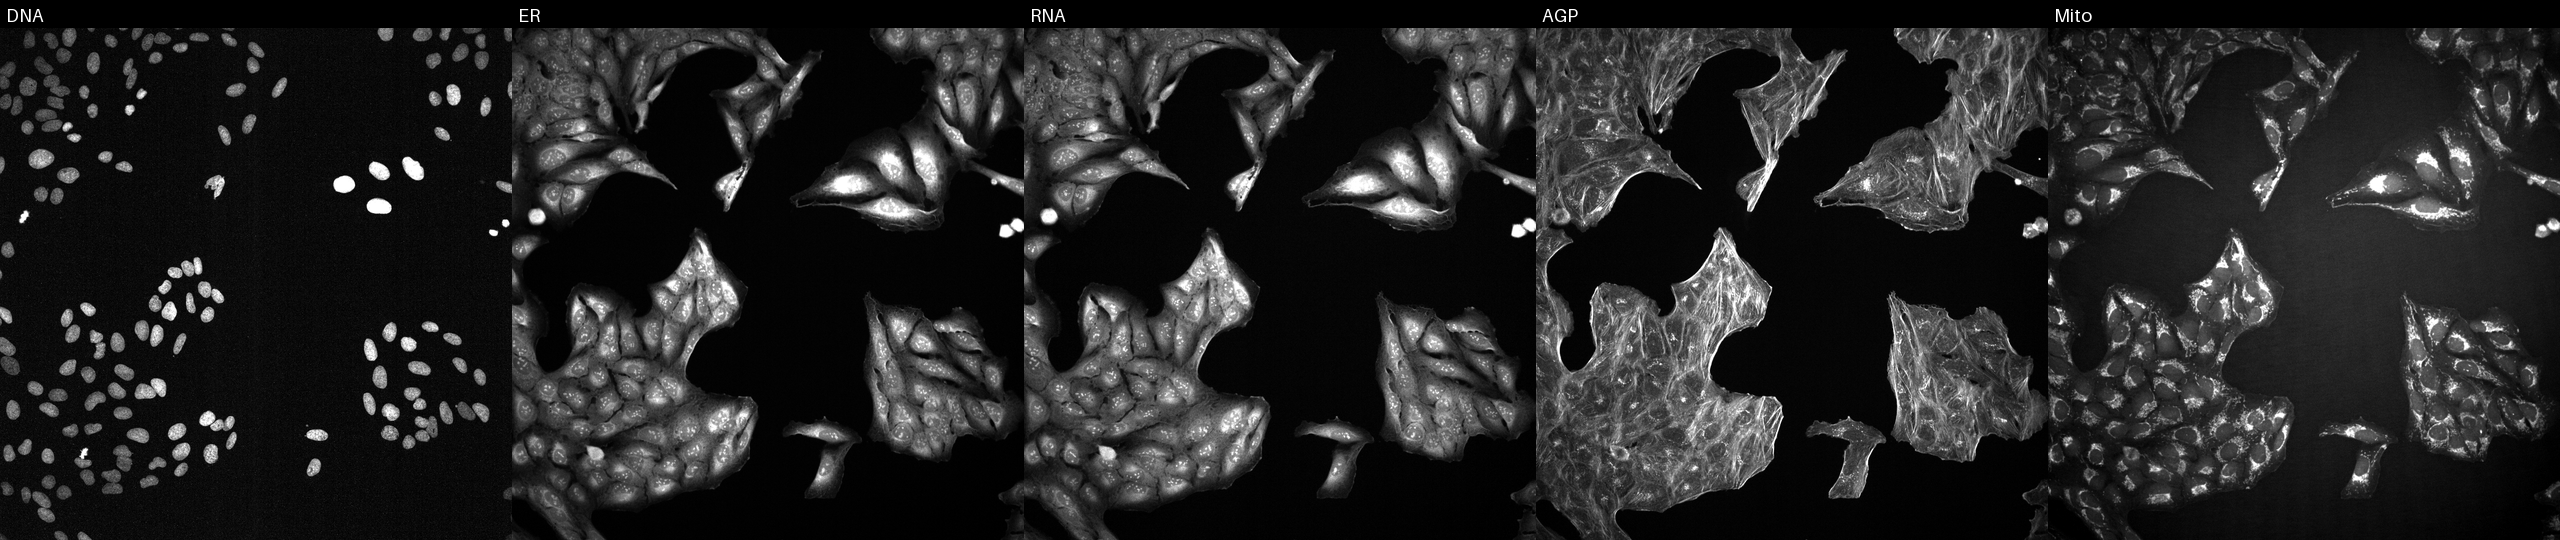
JUMP Cell Painting — TARGET2 plate. U2OS cells treated with a small-molecule compound (InChIKey XNOPRXBHLZRZKH-UHFFFAOYSA-N) (JUMP id JCP2022_104794). The five panels, left to right, show Hoechst 33342, concanavalin A, SYTO 14, phalloidin and WGA, MitoTracker.